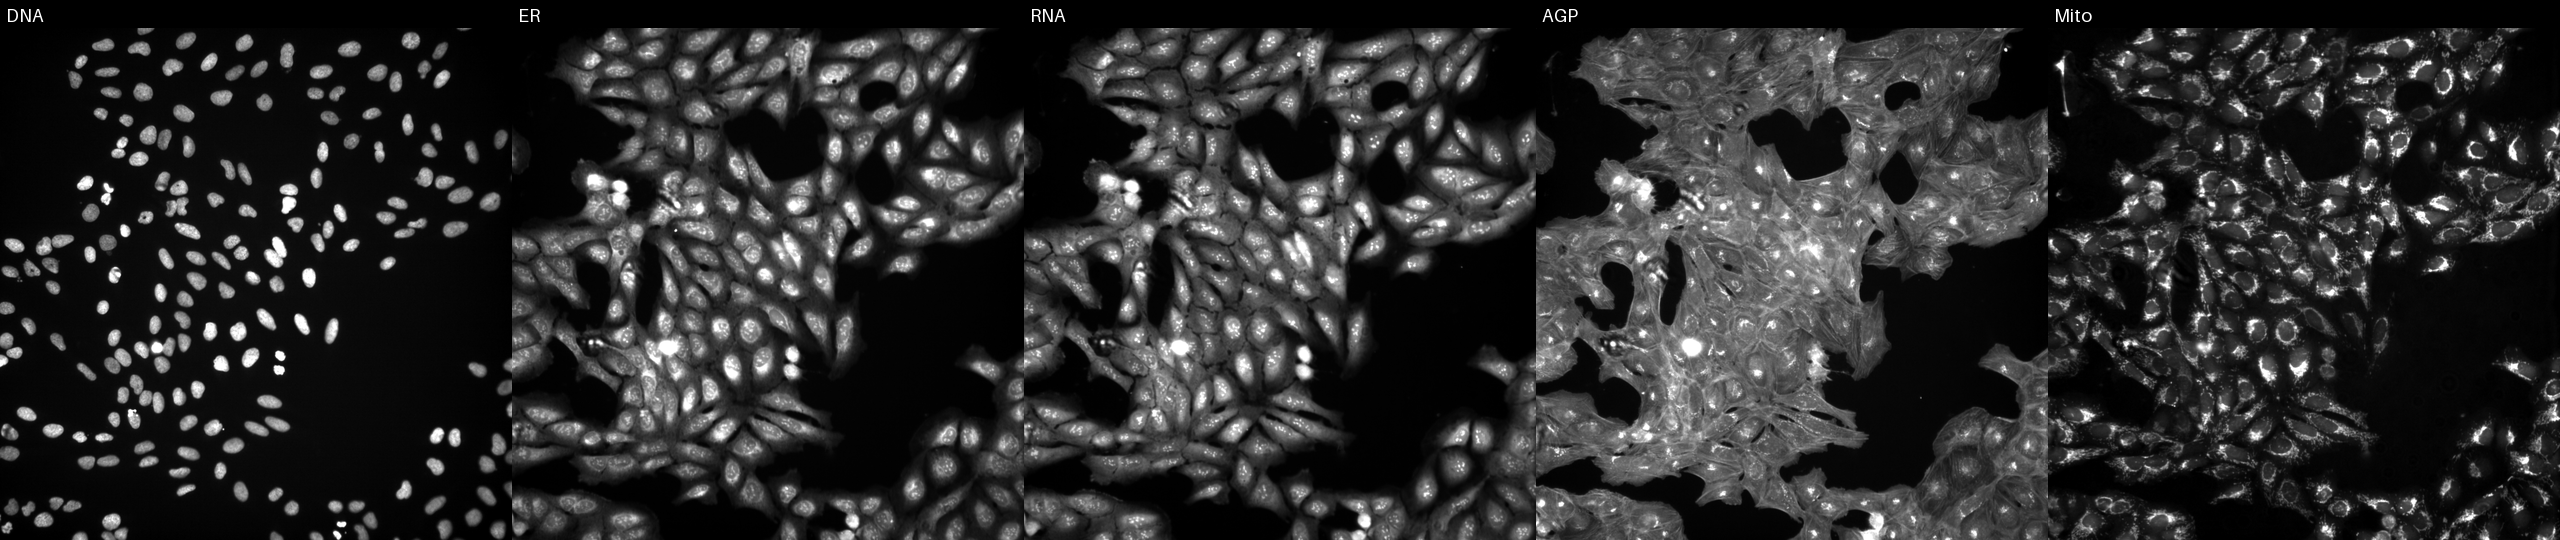
High-content fluorescence microscopy (Cell Painting). Cell line: U2OS. Perturbation: treated with DMSO vehicle only (negative control). From left to right: DNA, ER, RNA, AGP, and Mito.